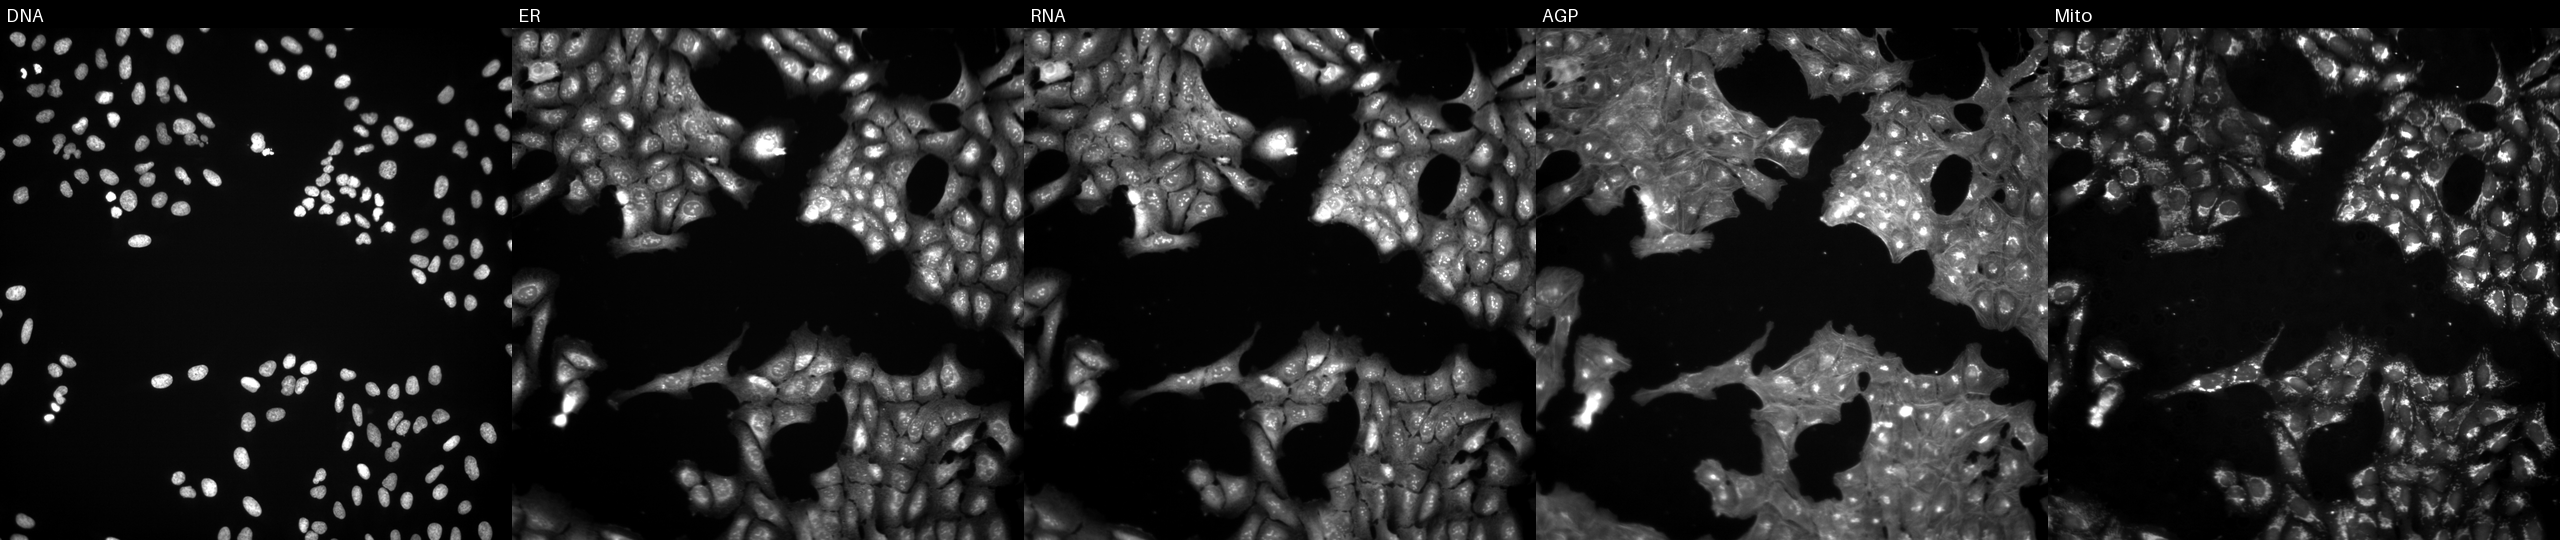
This image strip shows the five Cell Painting channels for a single field of U2OS cells treated with DMSO vehicle only (negative control). Channels (left→right): DNA, ER, RNA, AGP, and Mito. Source 3, plate JCPQC052, well A05.